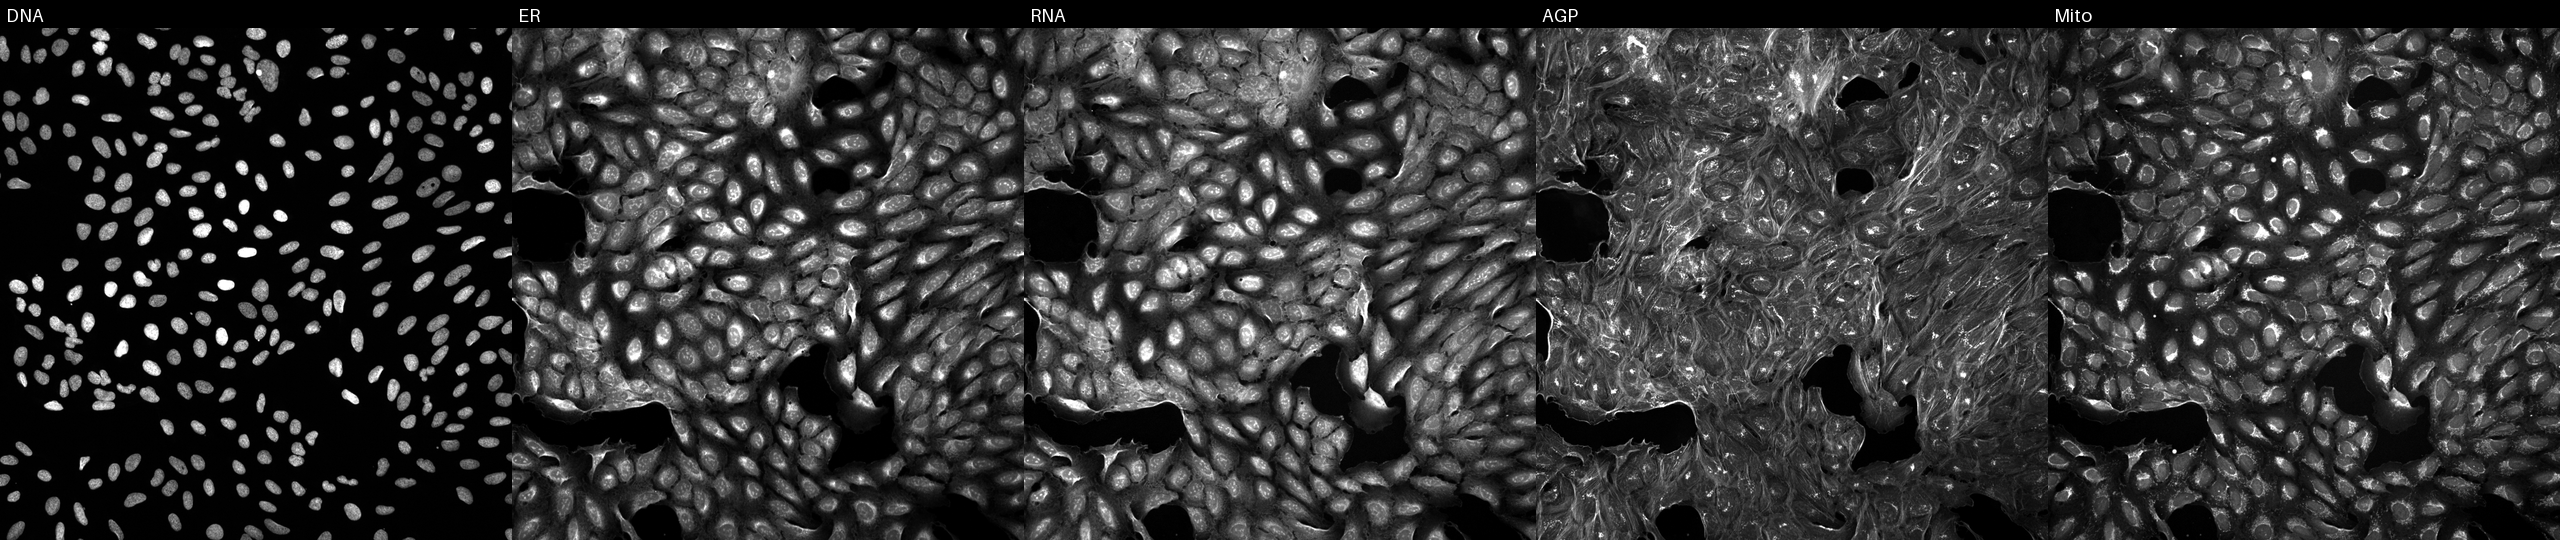
JUMP Cell Painting — TARGET2 plate. U2OS cells treated with a small-molecule compound (InChIKey ZZZRUAITSXLWBH-UHFFFAOYSA-N) (JUMP id JCP2022_116749). From left to right: DNA, ER, RNA, AGP, and Mito.